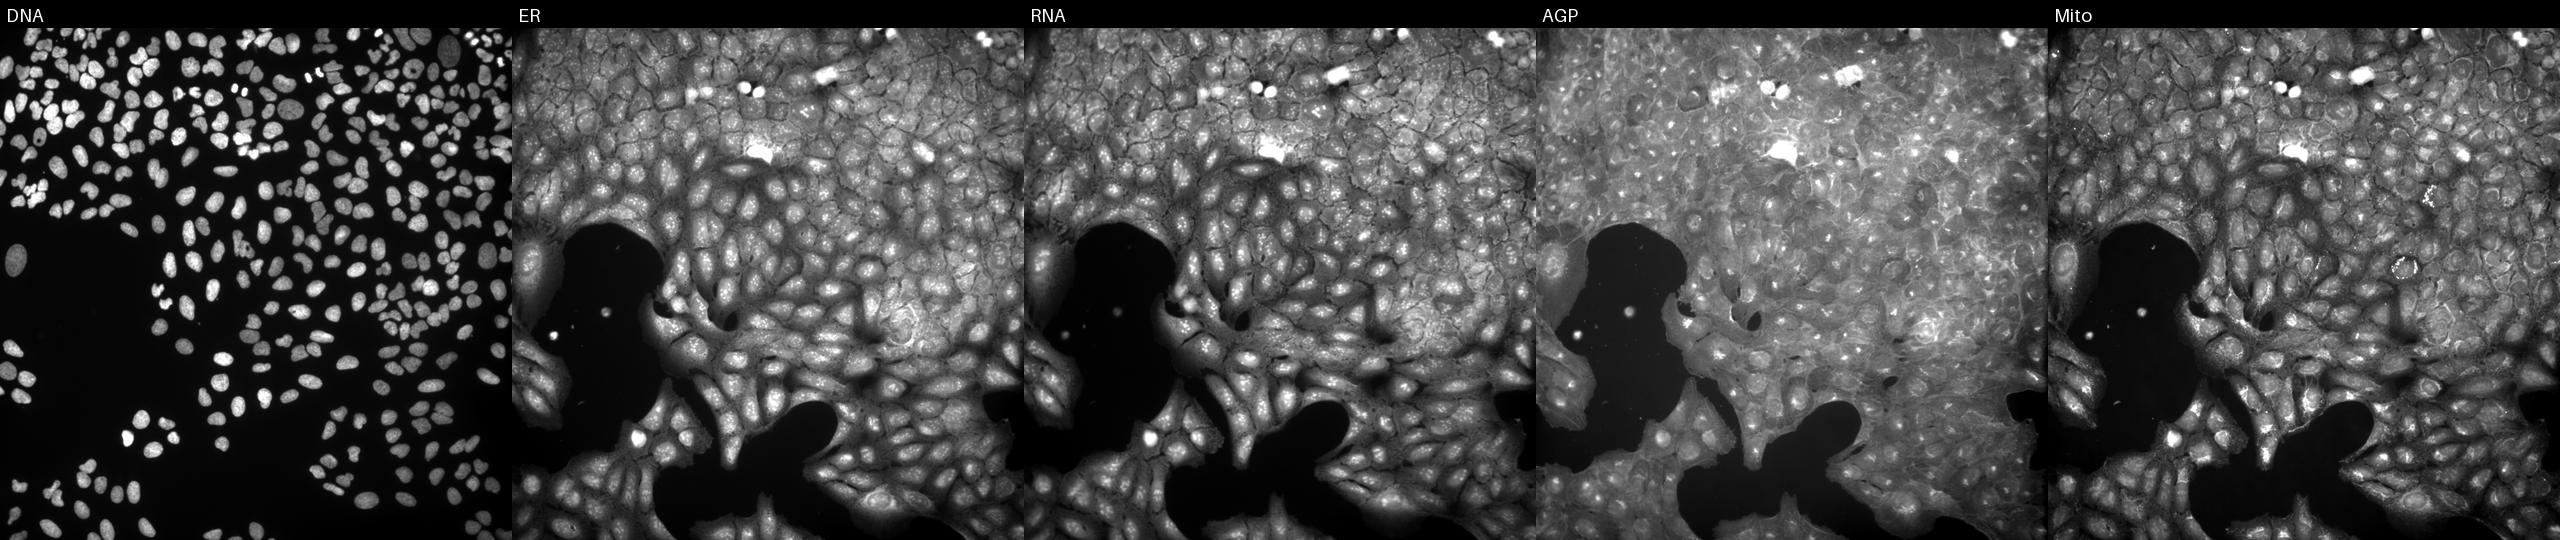
The five panels, left to right, show Hoechst 33342, concanavalin A, SYTO 14, phalloidin and WGA, MitoTracker. U2OS osteosarcoma cells perturbed with a small-molecule compound (InChIKey PZXYILUXRGTFGD-UHFFFAOYSA-N) [SMILES: Nc1ccc2c(c1)OCCOCCOCCOCCOCCO2] (JUMP id JCP2022_072064). Cell Painting assay, JUMP-CP dataset.